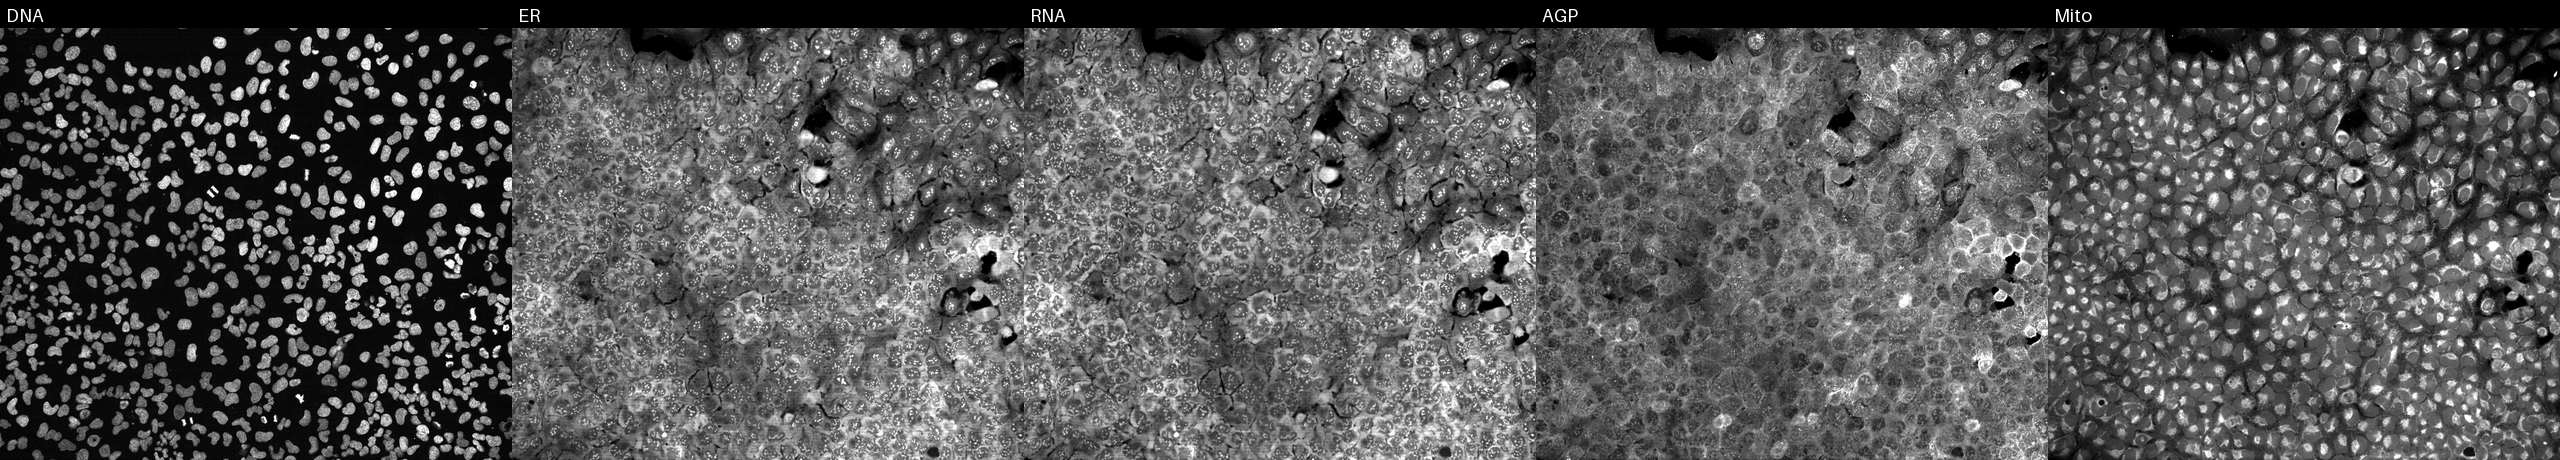
Channels (left→right): Hoechst 33342, concanavalin A, SYTO 14, phalloidin and WGA, MitoTracker. U2OS osteosarcoma cells CRISPR-edited to disrupt CCS (JUMP id JCP2022_801135). Cell Painting assay, JUMP-CP dataset. Source 13, plate CP-CC9-R5-01, well K08.